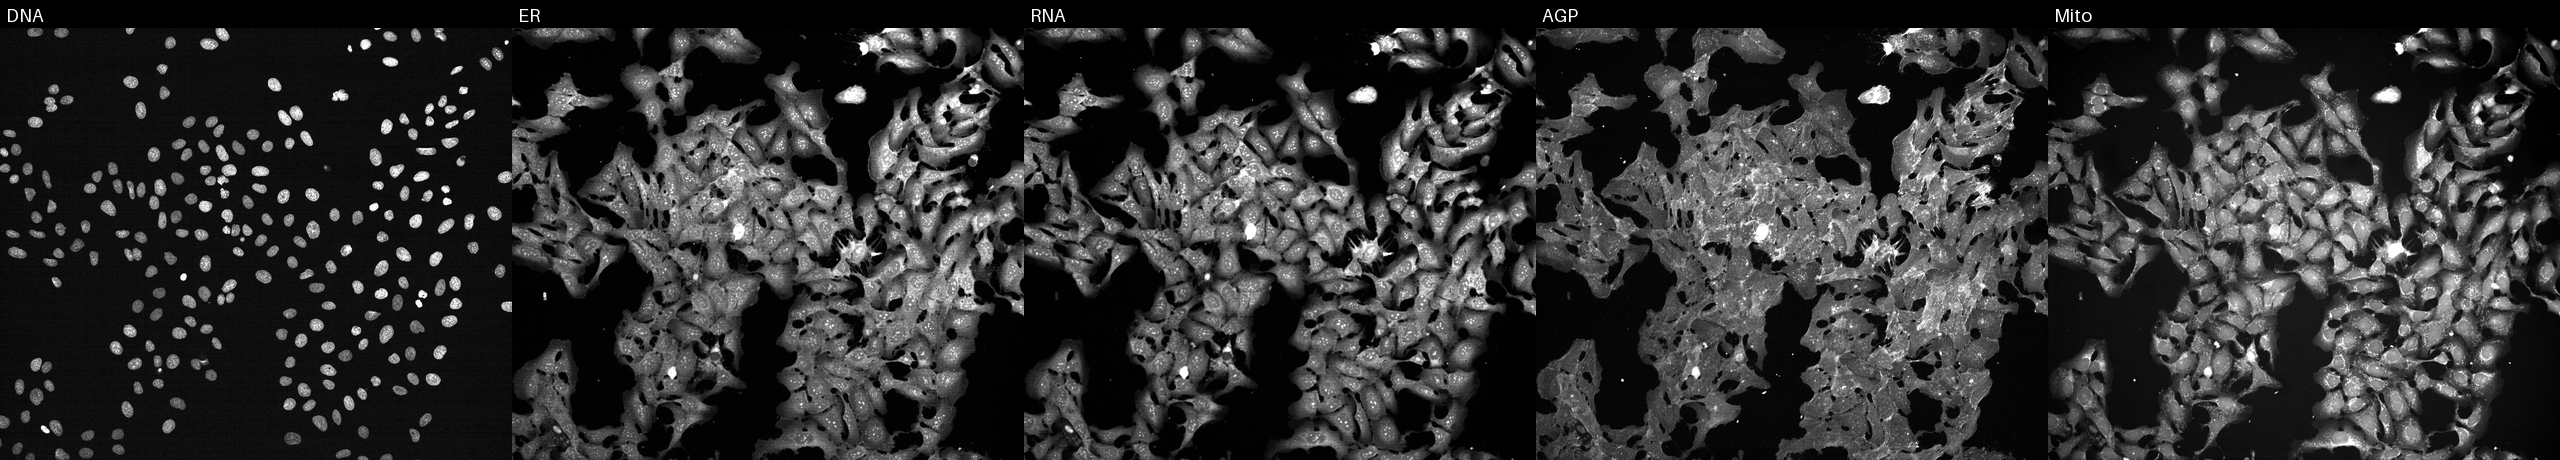
U2OS cells, Cell Painting assay, exposed to the positive-control compound FK-866 (JUMP id JCP2022_046054). Channels (left→right): DNA (nuclei); ER (endoplasmic reticulum); RNA (nucleoli and cytoplasmic RNA); AGP (actin cytoskeleton, Golgi, and plasma membrane); Mito (mitochondria). Each panel is percentile-stretched 16-bit fluorescence. Source 7, plate CP2-SC1-25, well H04.